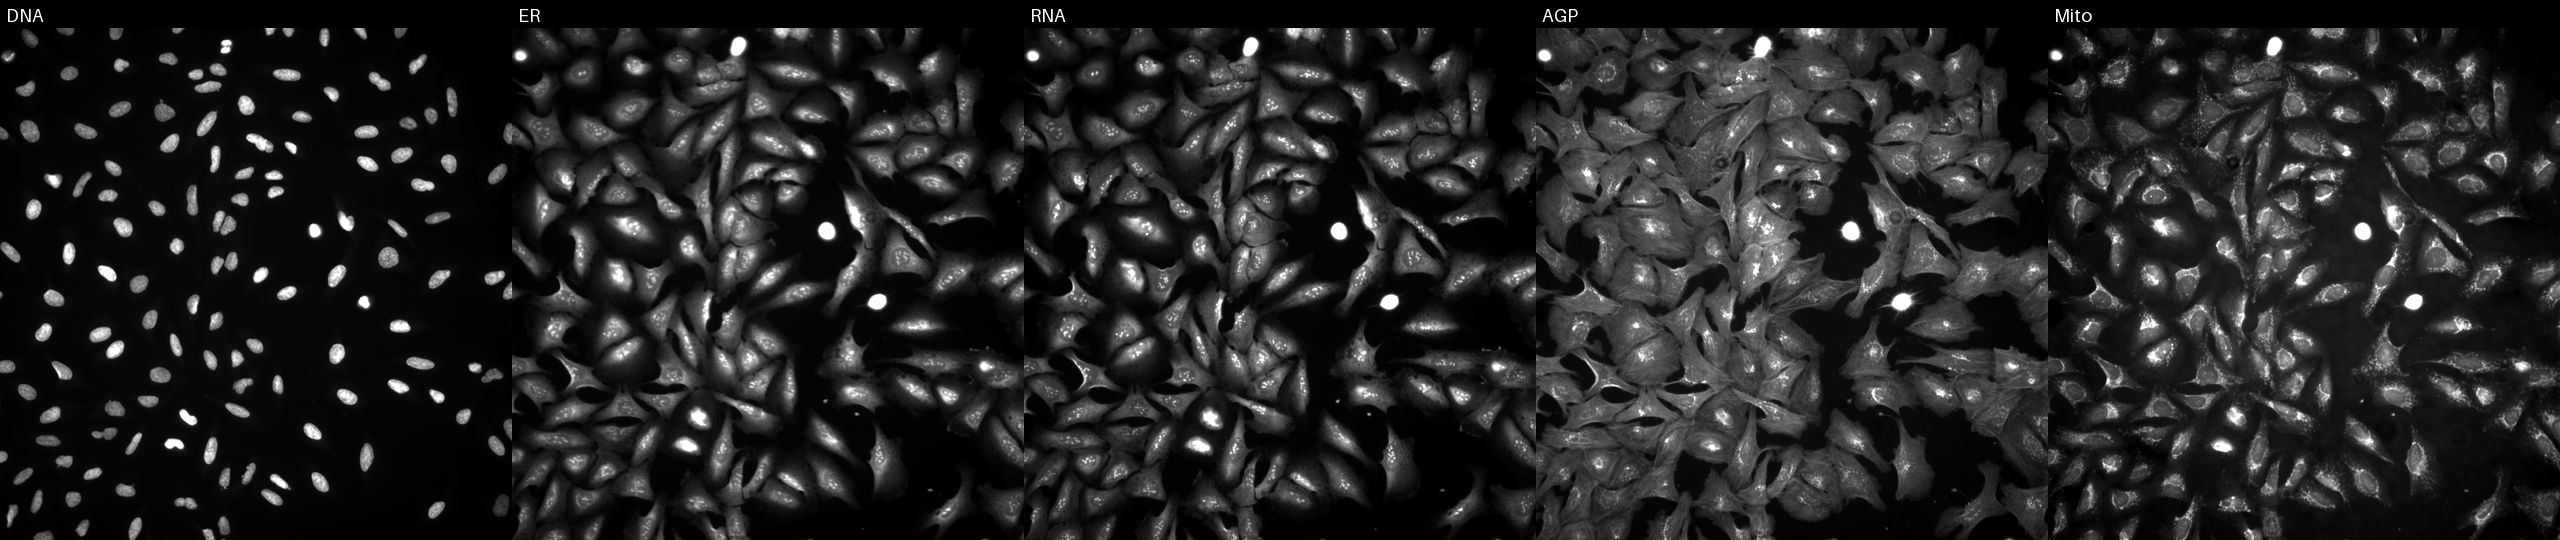
Five-channel Cell Painting image of U2OS cells overexpressing UQCR10 via ORF transduction (JUMP id JCP2022_907597). Panels show, left to right, Hoechst 33342, concanavalin A, SYTO 14, phalloidin and WGA, MitoTracker.